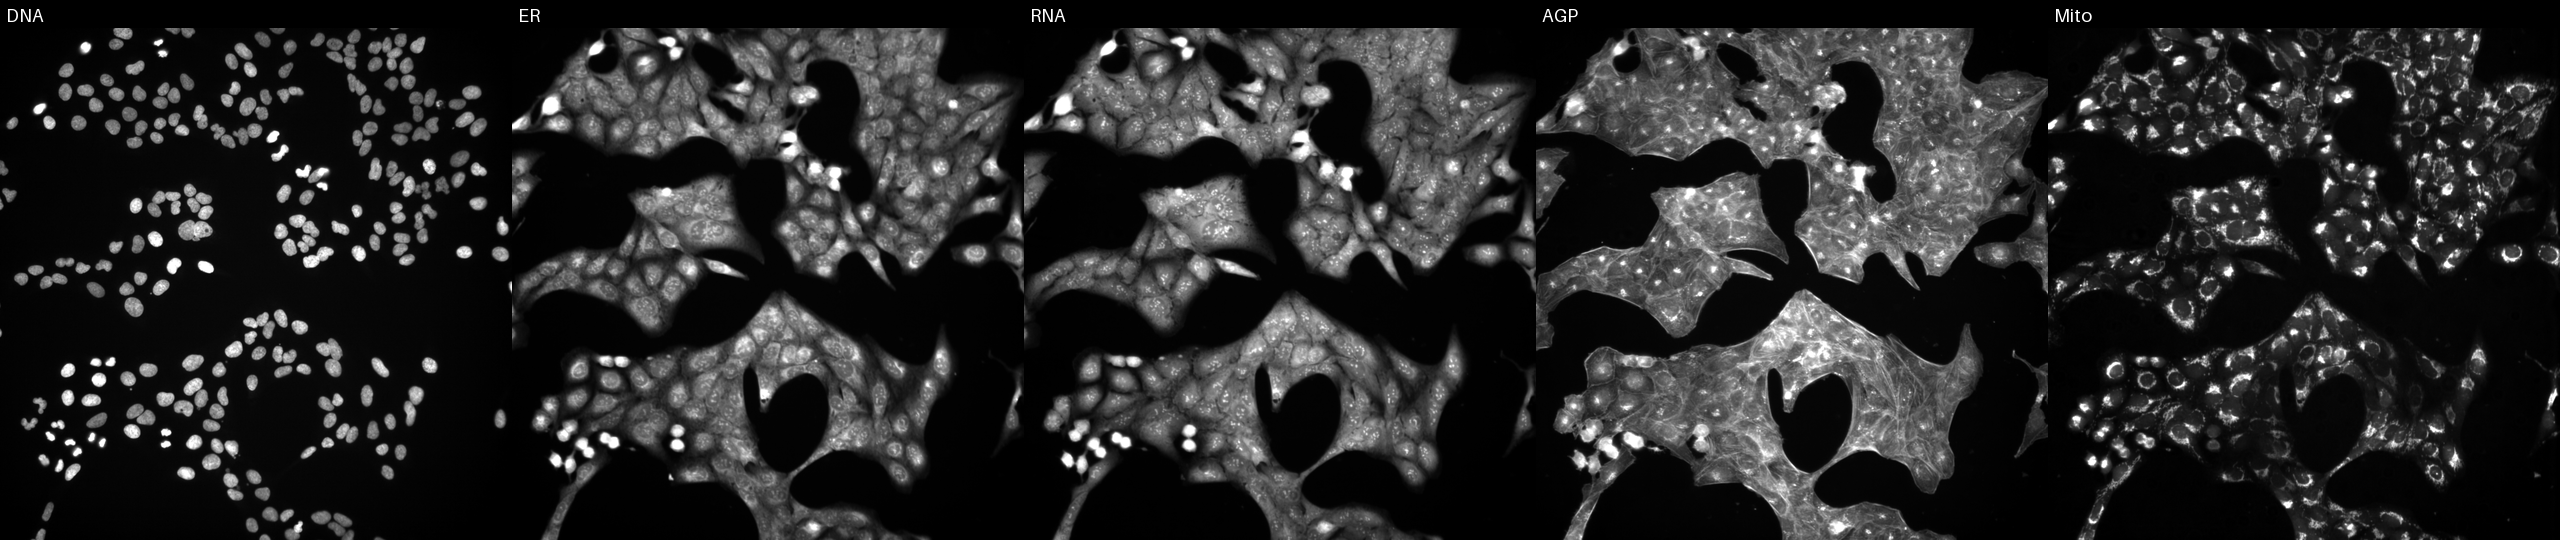
High-content fluorescence microscopy (Cell Painting). Cell line: U2OS. Perturbation: exposed to a small-molecule compound (InChIKey RYMZZMVNJRMUDD-UHFFFAOYSA-N) (JUMP id JCP2022_081555). The five panels, left to right, show Hoechst 33342, concanavalin A, SYTO 14, phalloidin and WGA, MitoTracker.